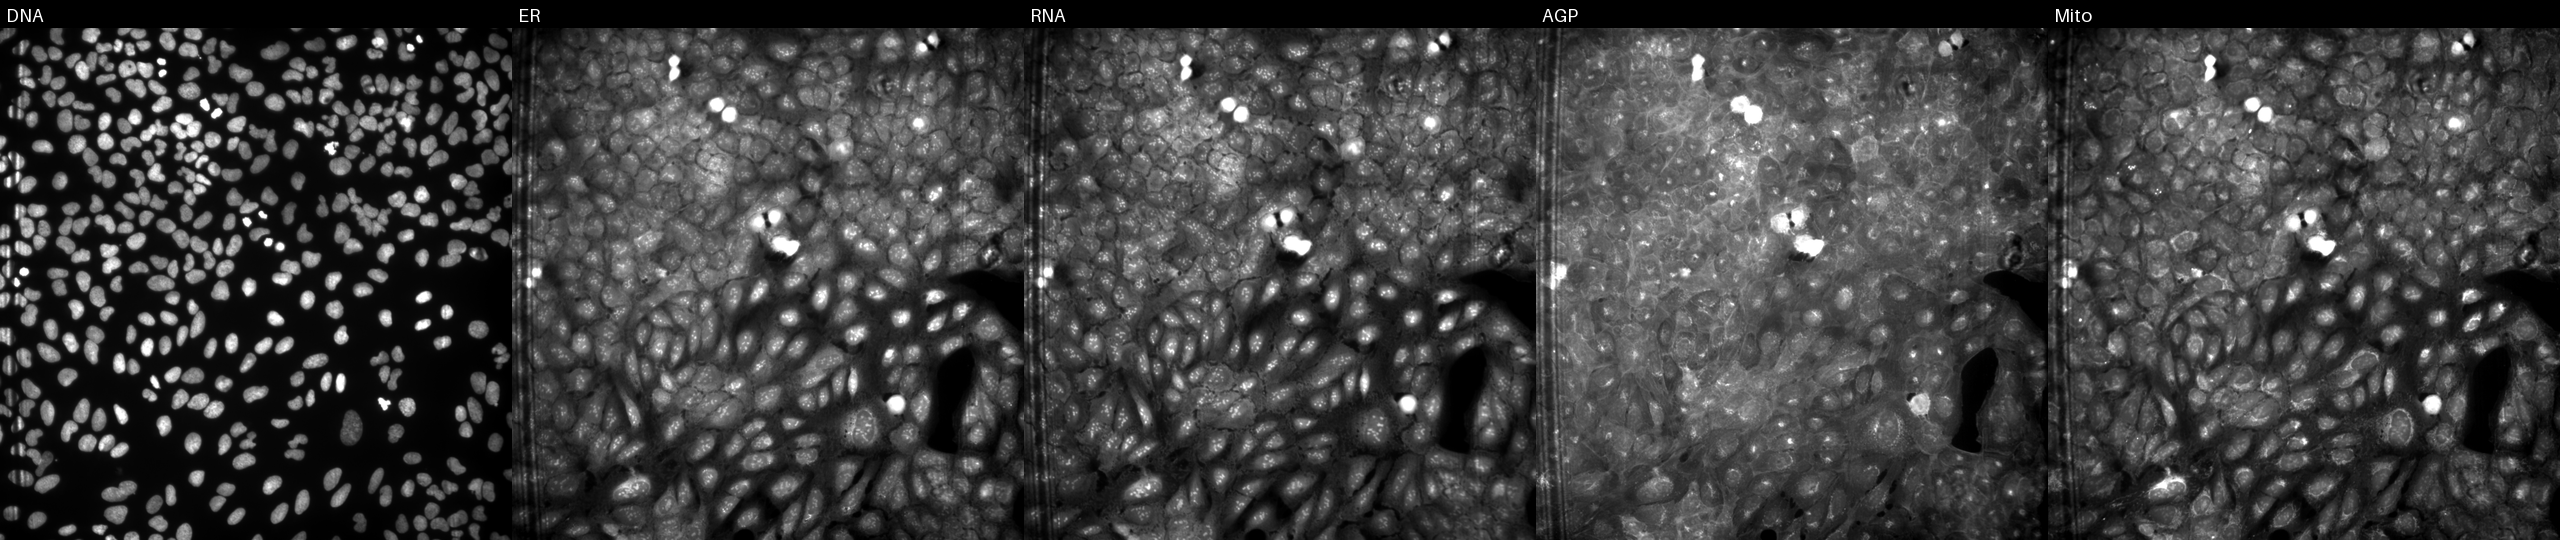
Five-channel Cell Painting image of U2OS cells exposed to a small-molecule compound (InChIKey MKBUTWWNSNRBDT-UHFFFAOYSA-N) (JUMP id JCP2022_054669). Panels show, left to right, DNA, ER, RNA, AGP, and Mito.